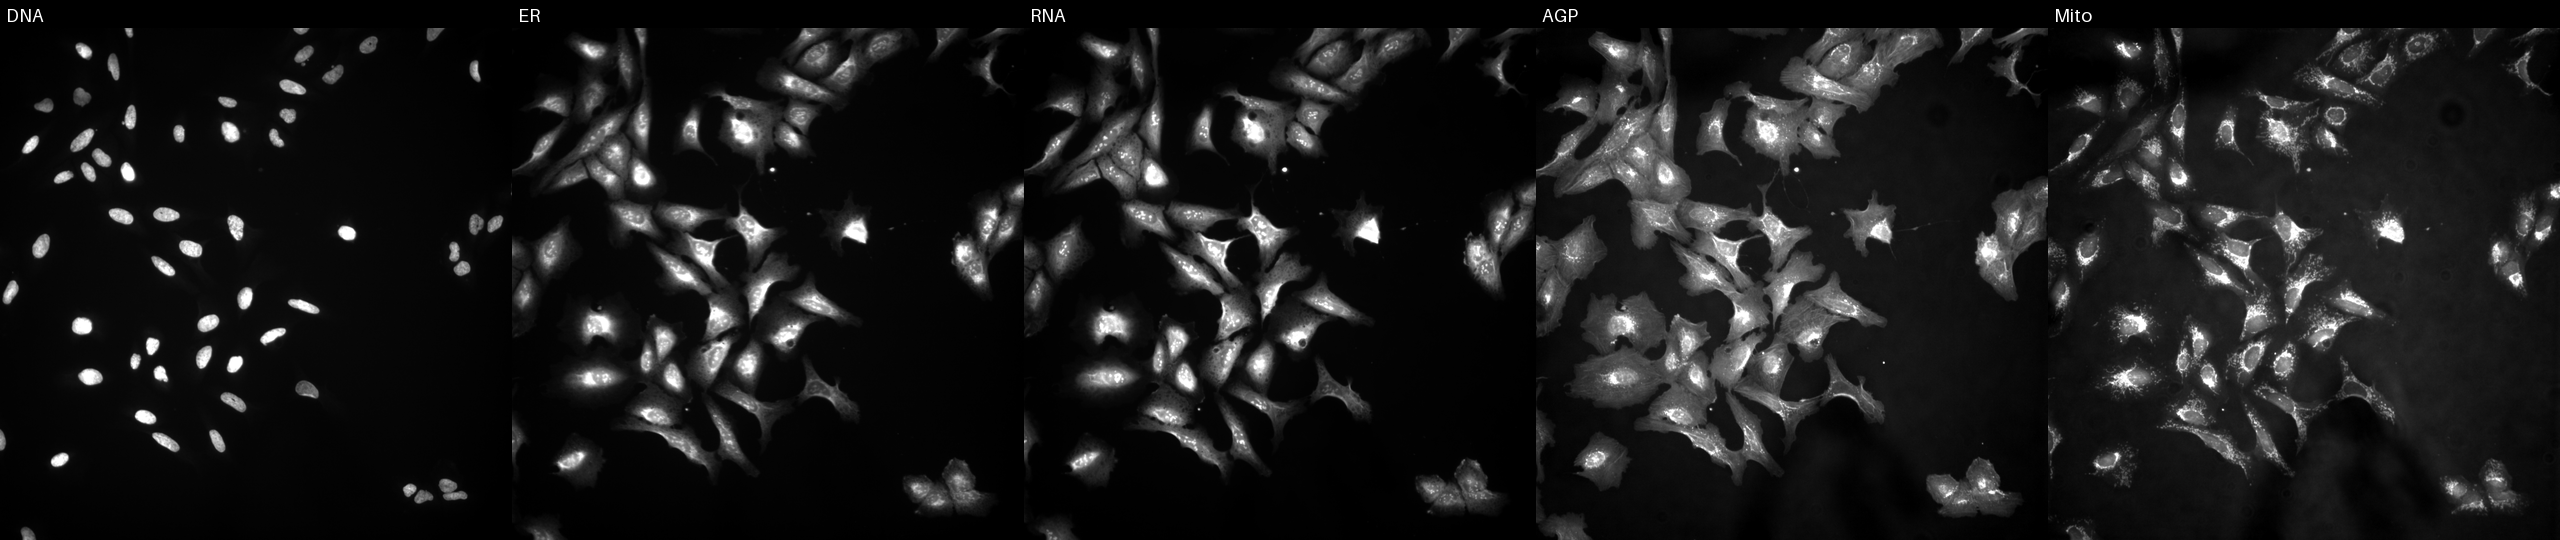
High-content fluorescence microscopy (Cell Painting). Cell line: U2OS. Perturbation: with SCG5 overexpressed (ORF) (JUMP id JCP2022_906496). From left to right: DNA, ER, RNA, AGP, and Mito. Source 4, plate BR00121543, well J06.